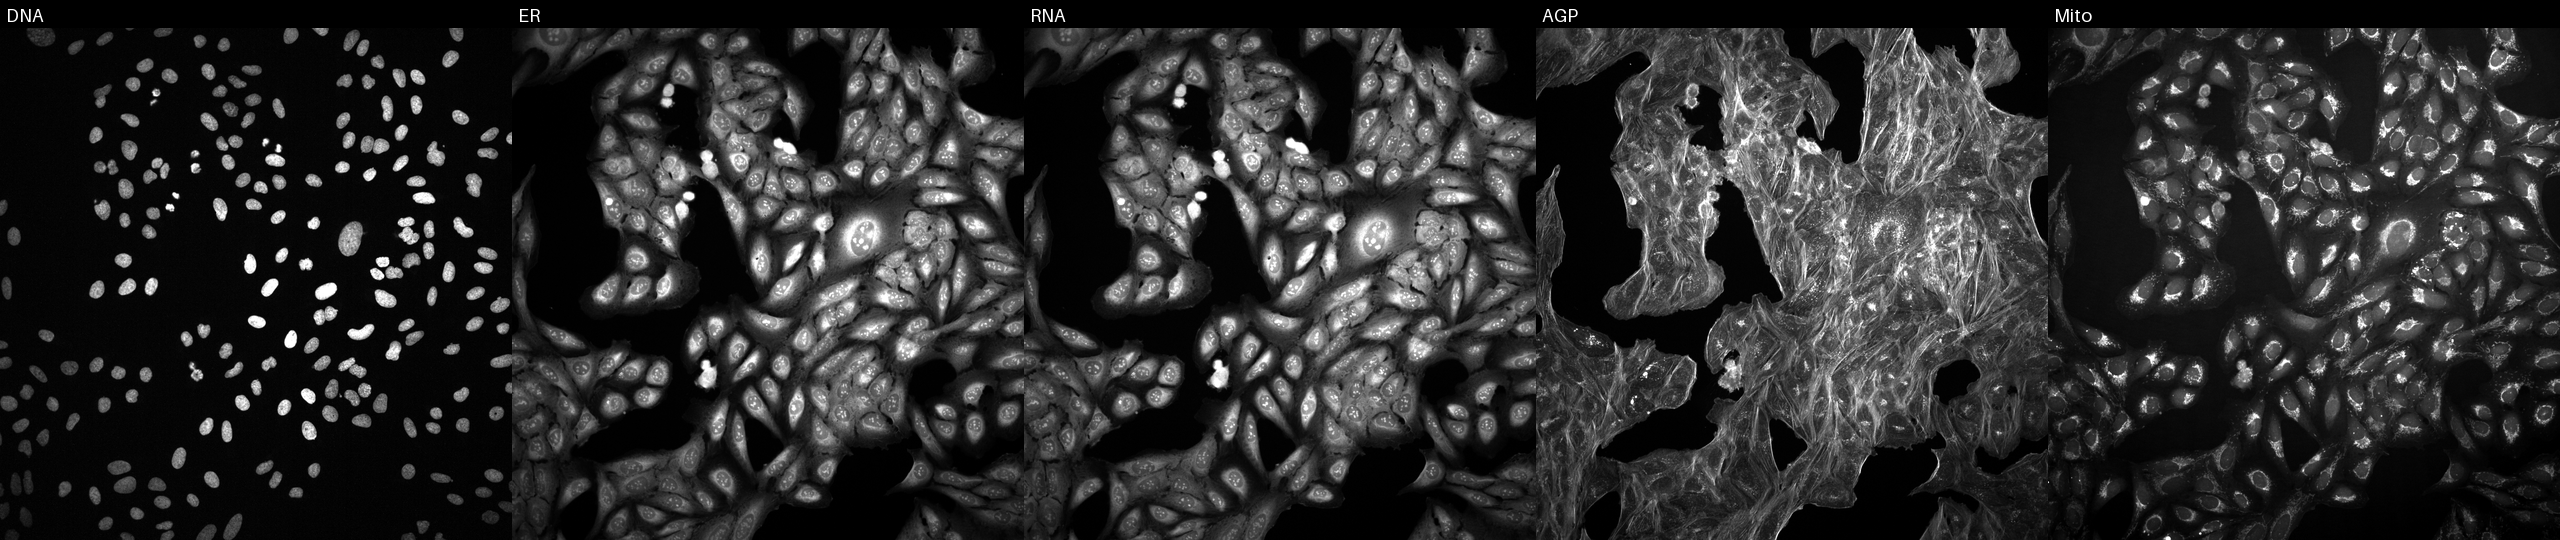
JUMP Cell Painting — TARGET2 plate. U2OS cells treated with a small-molecule compound (InChIKey JPGQOUSTVILISH-UHFFFAOYSA-N). Panels show, left to right, Hoechst 33342, concanavalin A, SYTO 14, phalloidin and WGA, MitoTracker. Source 2, plate 1053597936, well G08.